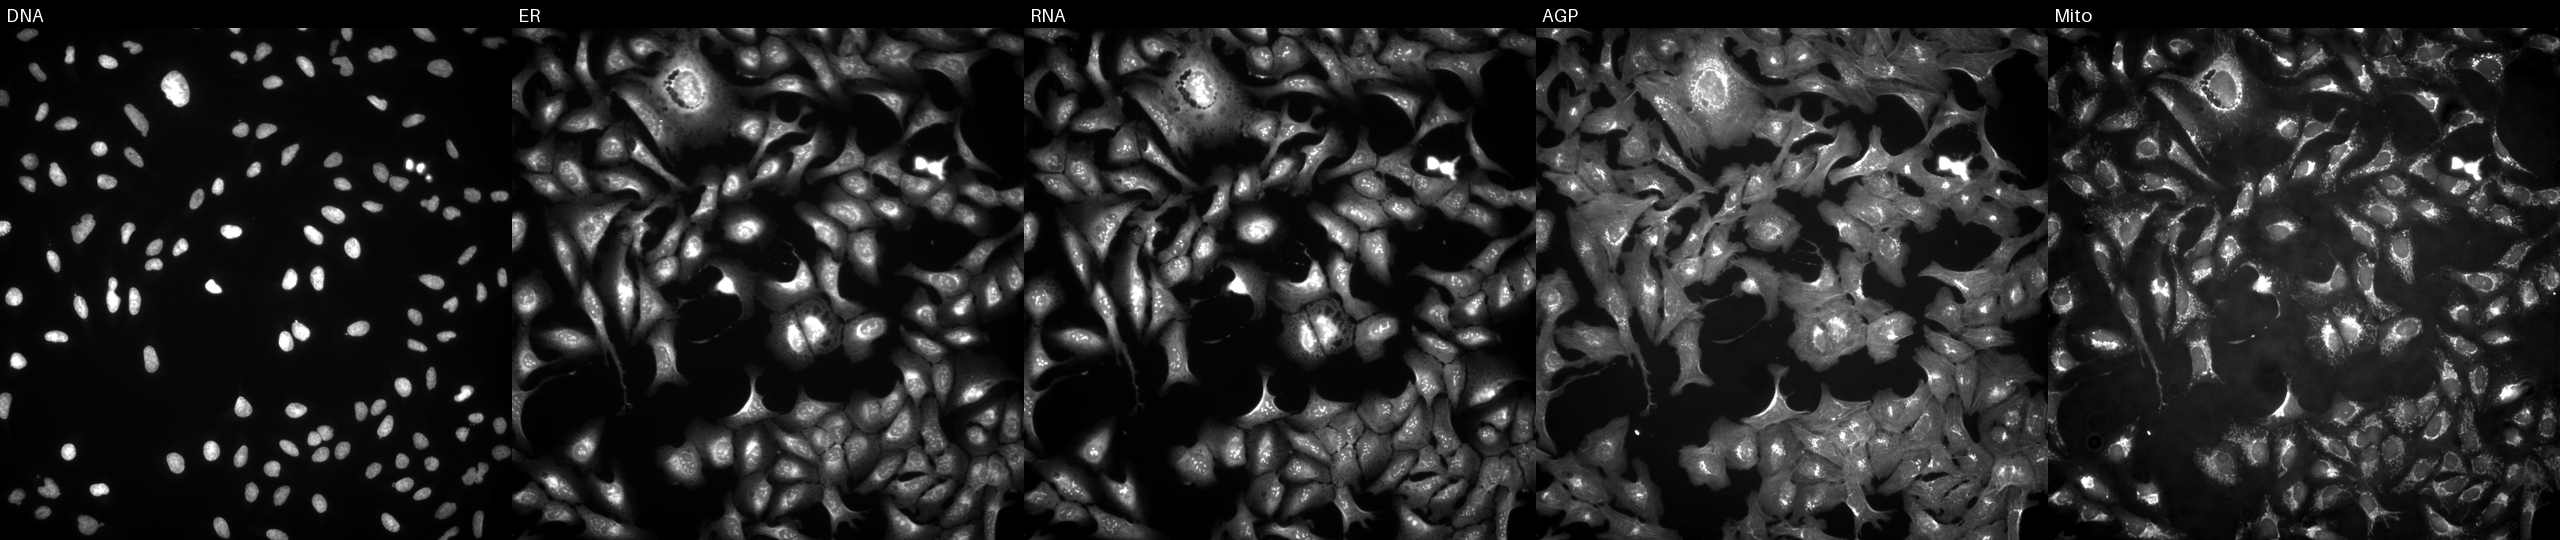
JUMP Cell Painting — ORF plate. U2OS cells with XLOC_l2_011027 overexpressed (ORF) (JUMP id JCP2022_912026). From left to right: DNA (nuclei); ER (endoplasmic reticulum); RNA (nucleoli and cytoplasmic RNA); AGP (actin cytoskeleton, Golgi, and plasma membrane); Mito (mitochondria).